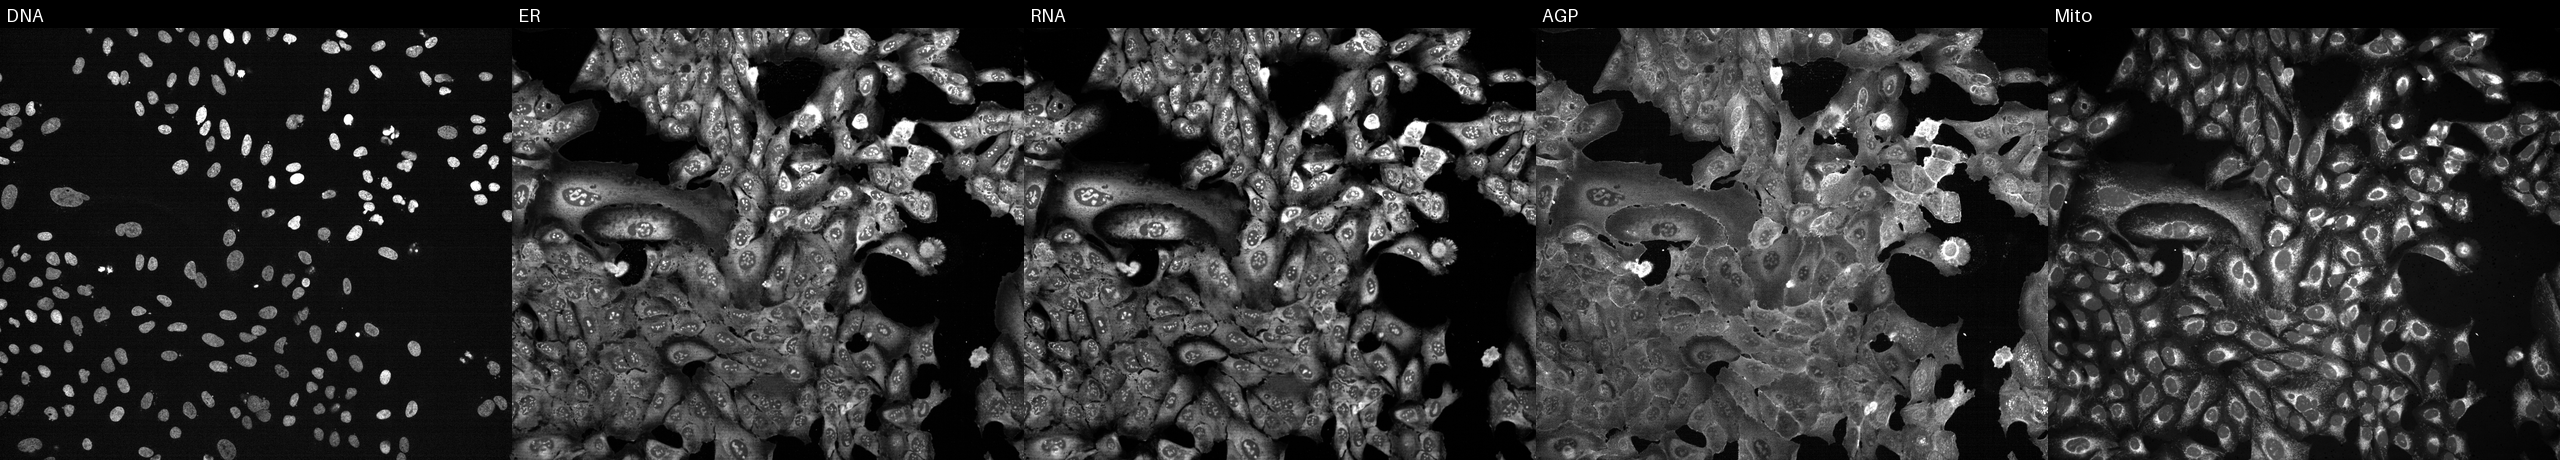
Five-channel Cell Painting image of U2OS cells CRISPR-edited to disrupt ALKBH1. Channels (left→right): Hoechst 33342, concanavalin A, SYTO 14, phalloidin and WGA, MitoTracker.